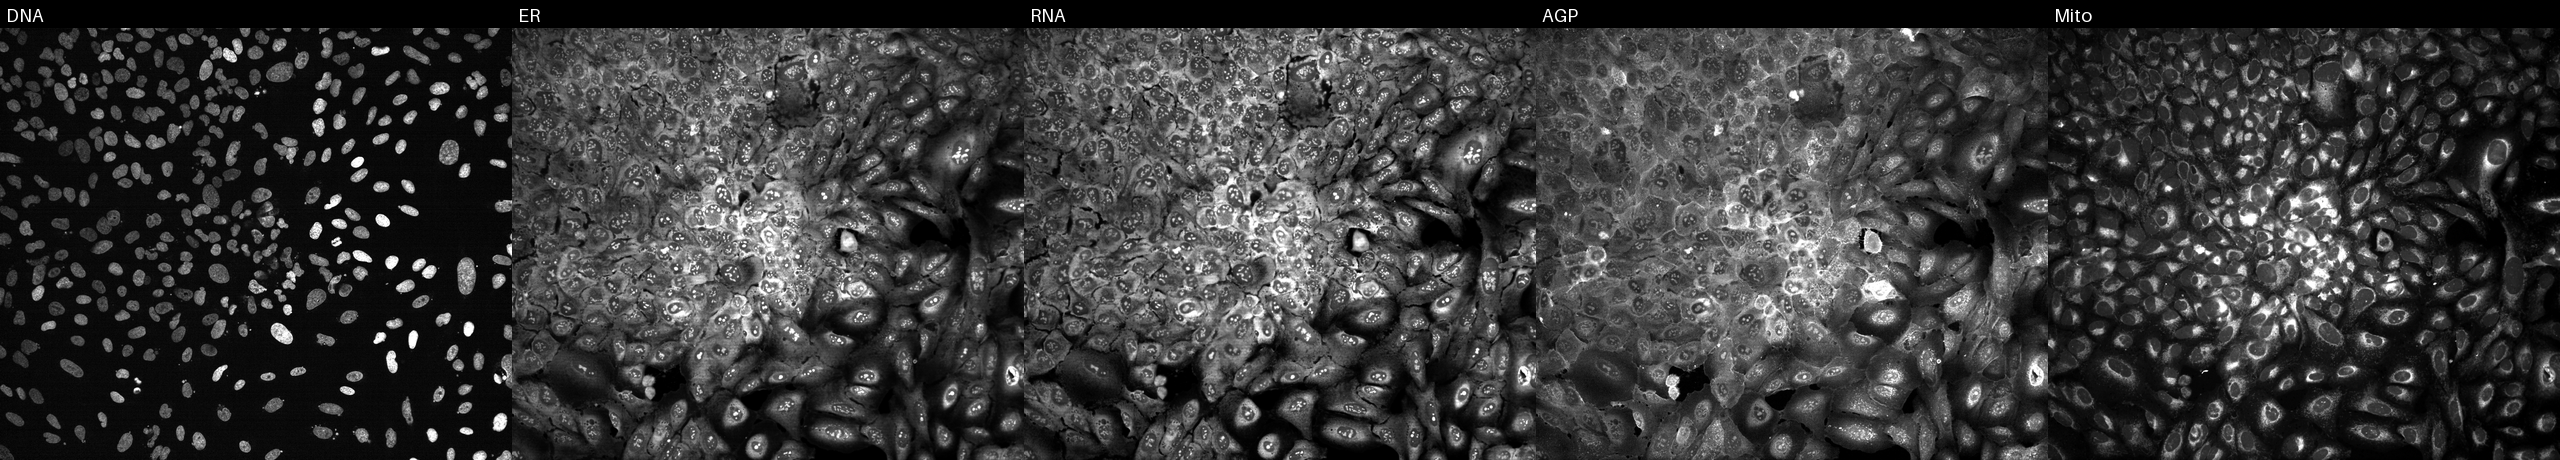
U2OS cells, Cell Painting assay, CRISPR-edited to disrupt PDE1B. The five panels, left to right, show DNA (nuclei); ER (endoplasmic reticulum); RNA (nucleoli and cytoplasmic RNA); AGP (actin cytoskeleton, Golgi, and plasma membrane); Mito (mitochondria). Each panel is percentile-stretched 16-bit fluorescence.